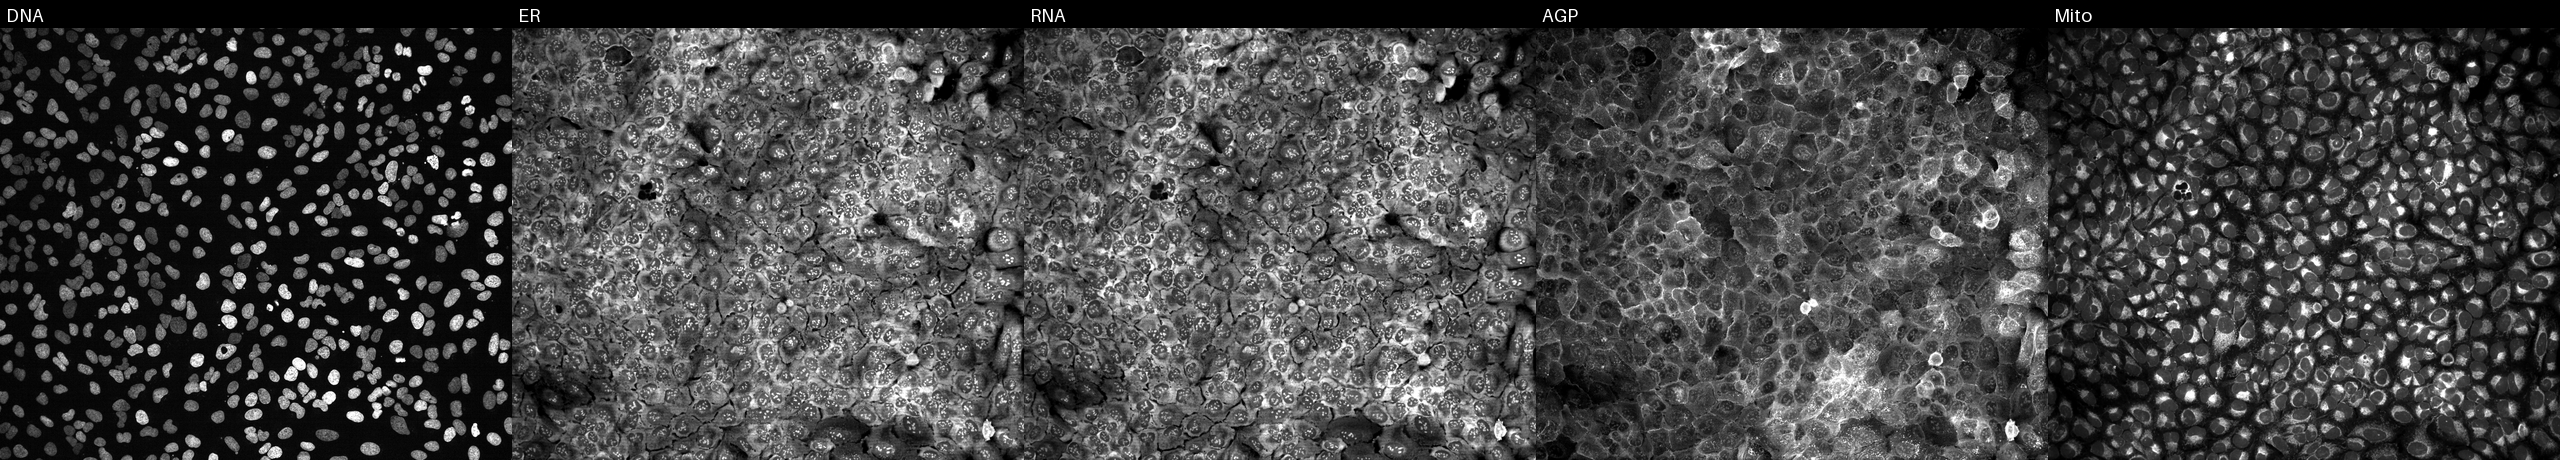
Five-channel Cell Painting image of U2OS cells CRISPR-edited to disrupt CFI. From left to right: Hoechst 33342, concanavalin A, SYTO 14, phalloidin and WGA, MitoTracker.